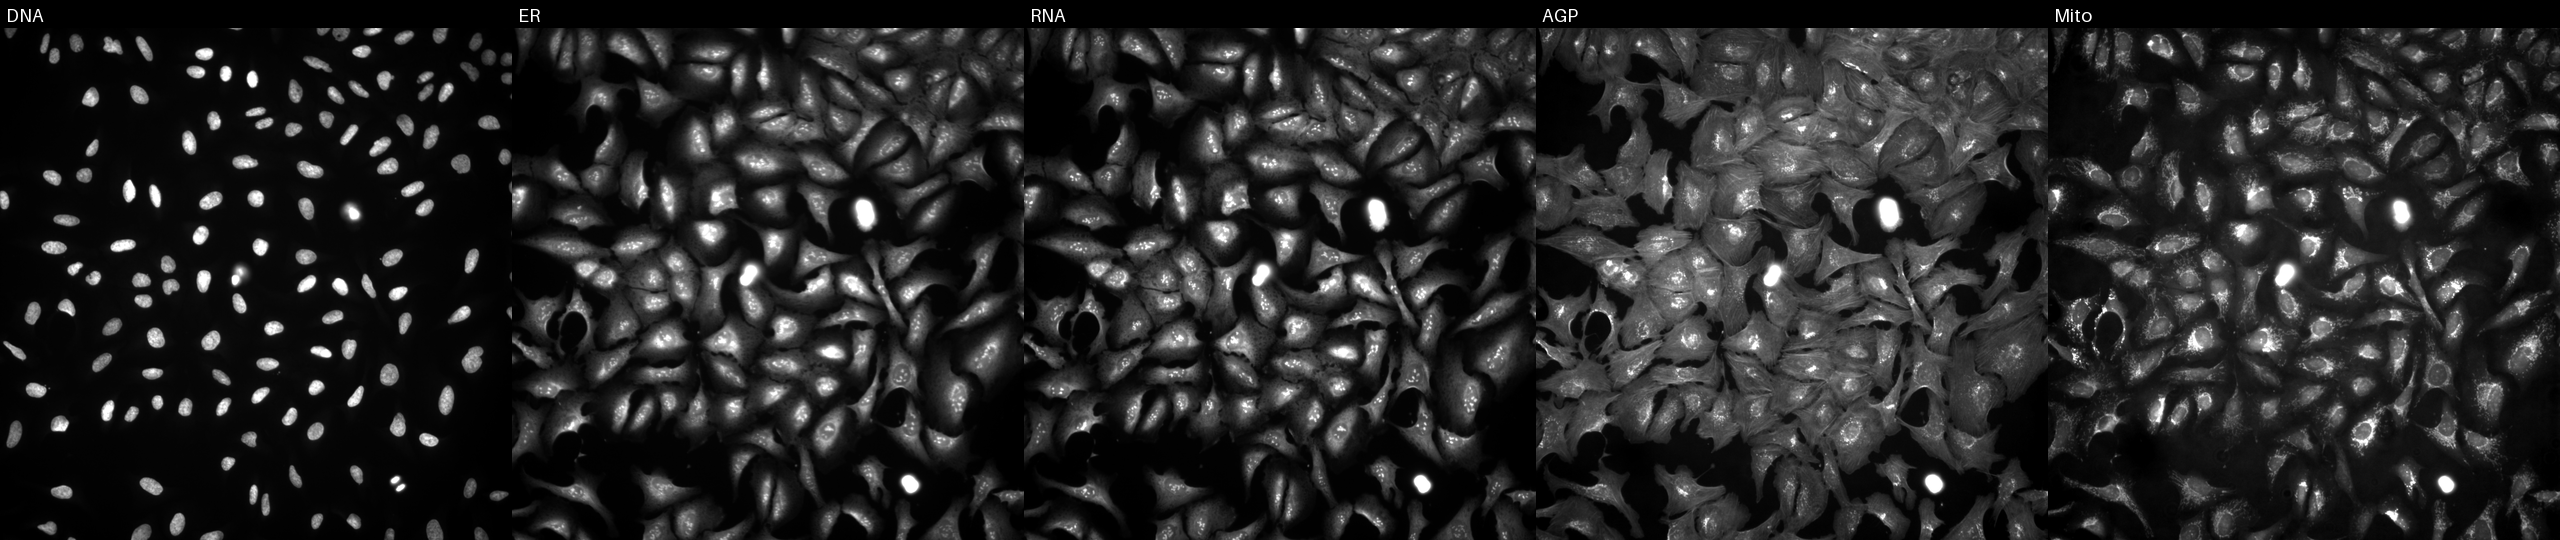
This image strip shows the five Cell Painting channels for a single field of U2OS cells transduced with an ORF construct for C18orf21 (JUMP id JCP2022_904013). Channels (left→right): DNA (nuclei); ER (endoplasmic reticulum); RNA (nucleoli and cytoplasmic RNA); AGP (actin cytoskeleton, Golgi, and plasma membrane); Mito (mitochondria).